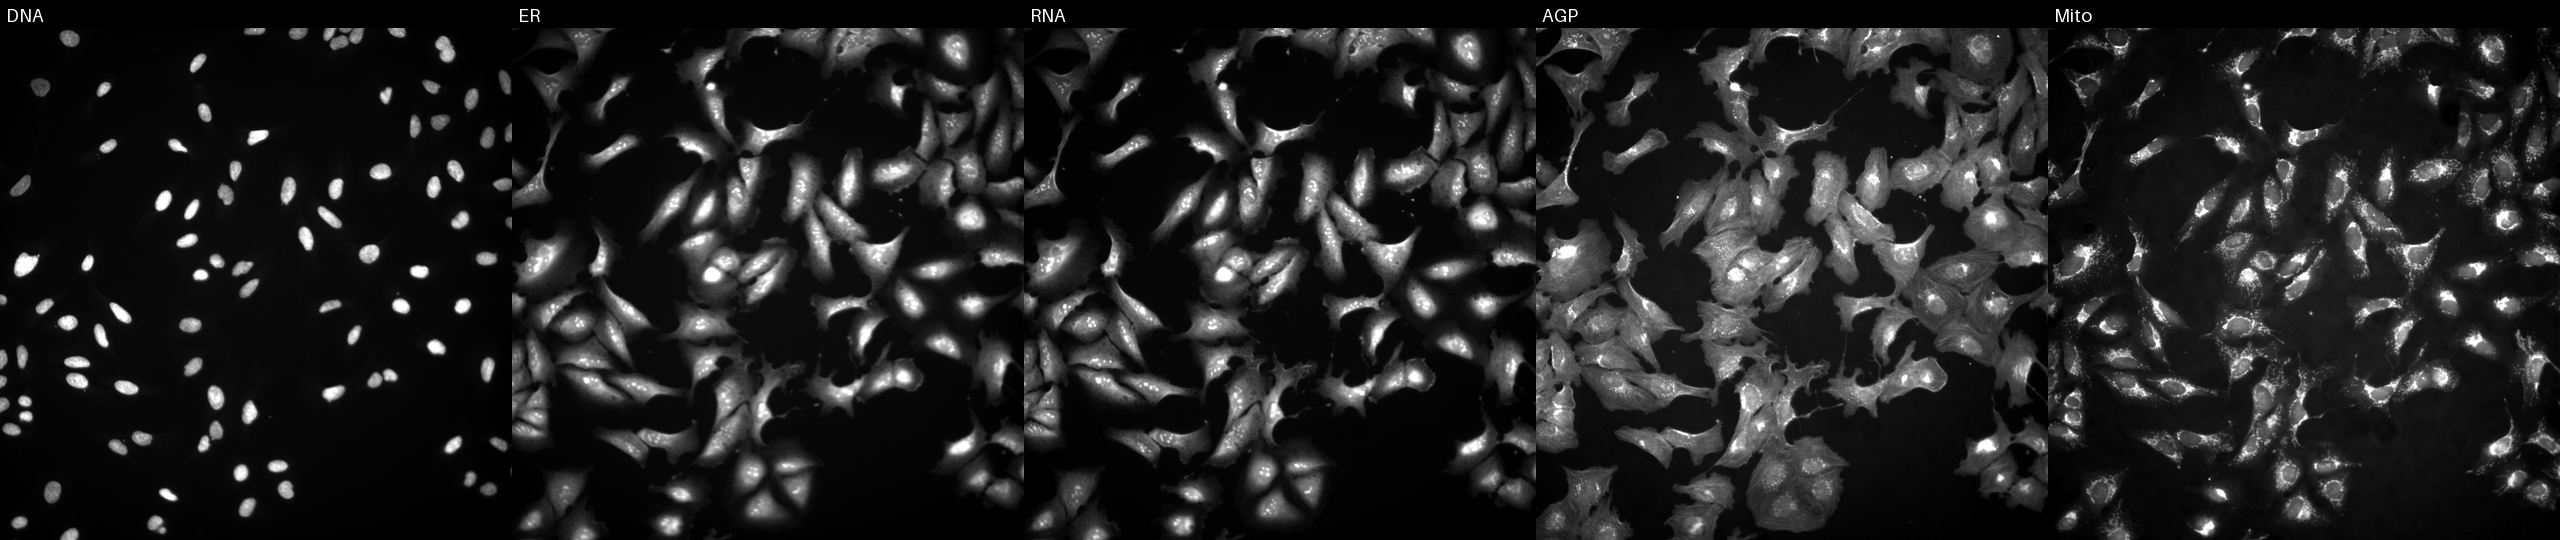
Five-channel Cell Painting image of U2OS cells transduced with an ORF construct for PQBP1. The five panels, left to right, show Hoechst 33342, concanavalin A, SYTO 14, phalloidin and WGA, MitoTracker. Source 4, plate BR00117035, well A09.